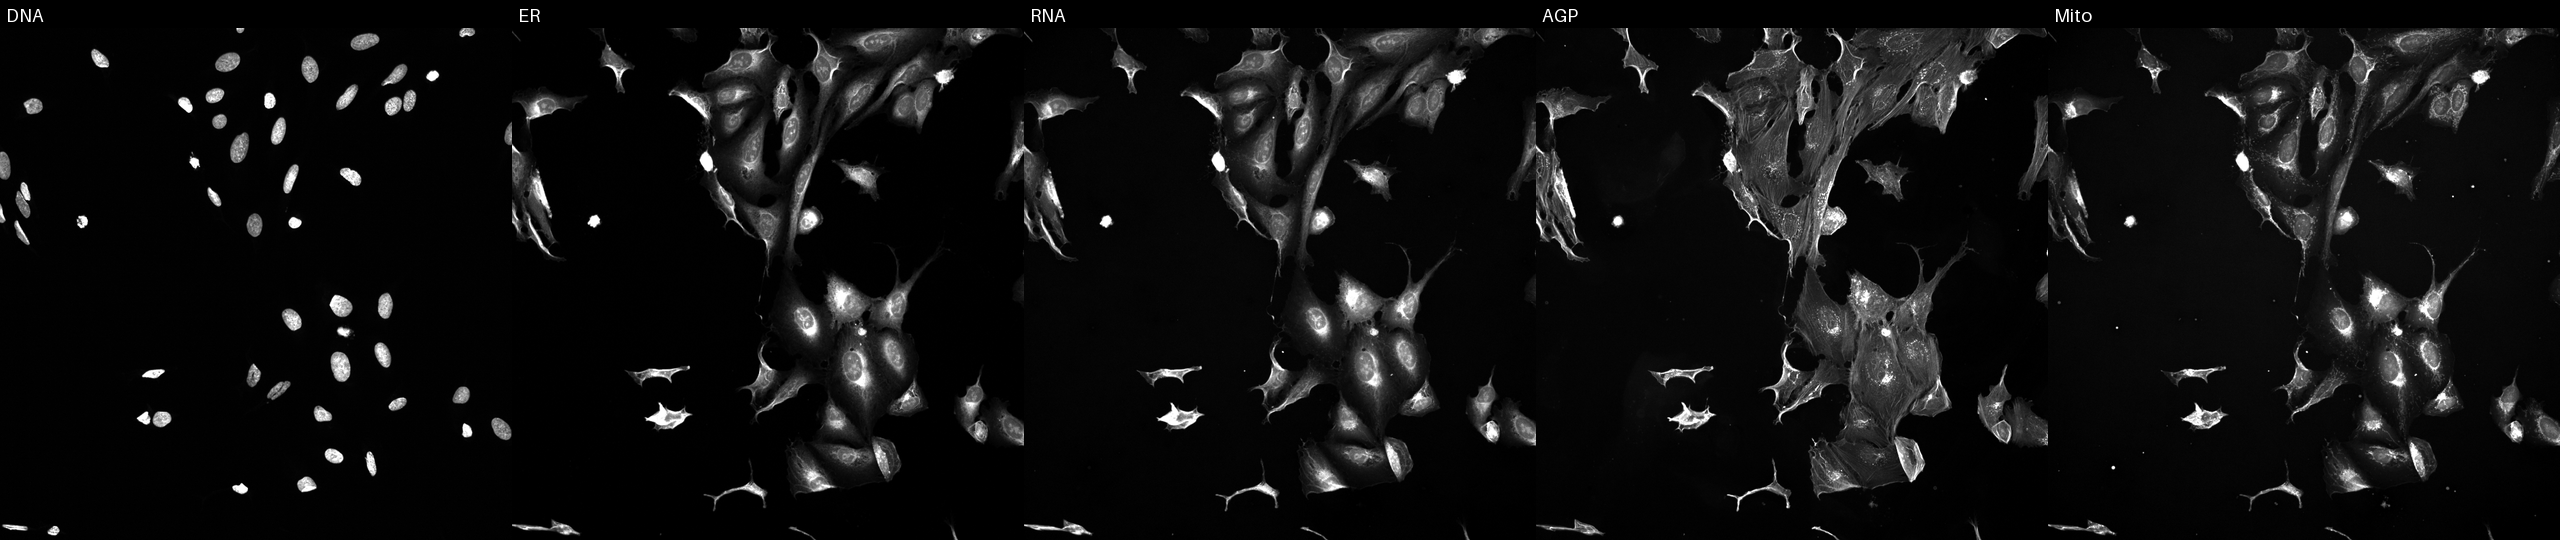
Five-channel Cell Painting image of U2OS cells treated with a small-molecule compound (InChIKey HUXYBQXJVXOMKX-UHFFFAOYSA-N) (JUMP id JCP2022_032771). Panels show, left to right, DNA (nuclei); ER (endoplasmic reticulum); RNA (nucleoli and cytoplasmic RNA); AGP (actin cytoskeleton, Golgi, and plasma membrane); Mito (mitochondria). Source 5, plate ACPJUM051, well D16.